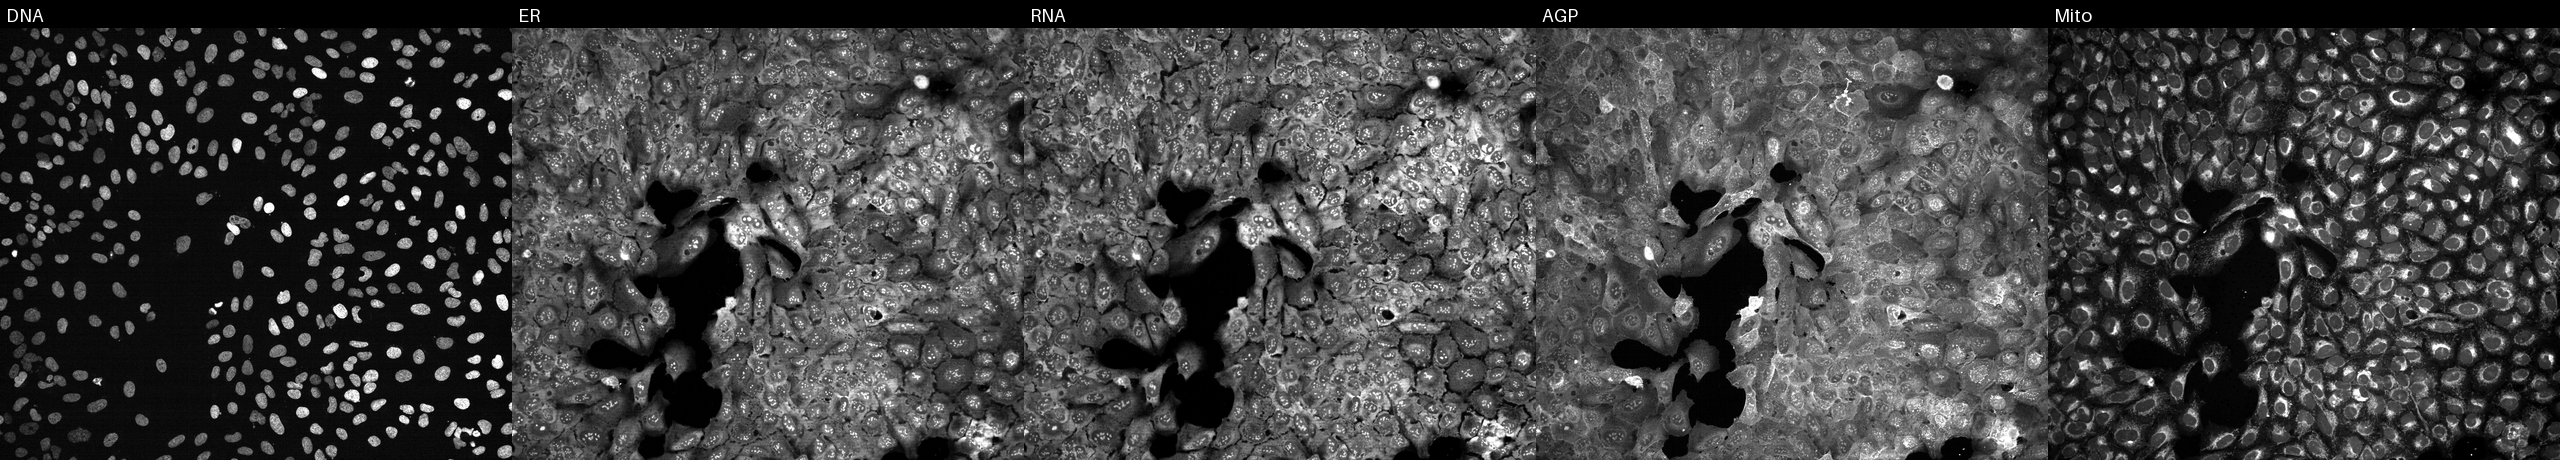
JUMP Cell Painting — CRISPR plate. U2OS cells CRISPR-edited to disrupt ABCB10 (JUMP id JCP2022_800032). From left to right: DNA (nuclei); ER (endoplasmic reticulum); RNA (nucleoli and cytoplasmic RNA); AGP (actin cytoskeleton, Golgi, and plasma membrane); Mito (mitochondria).